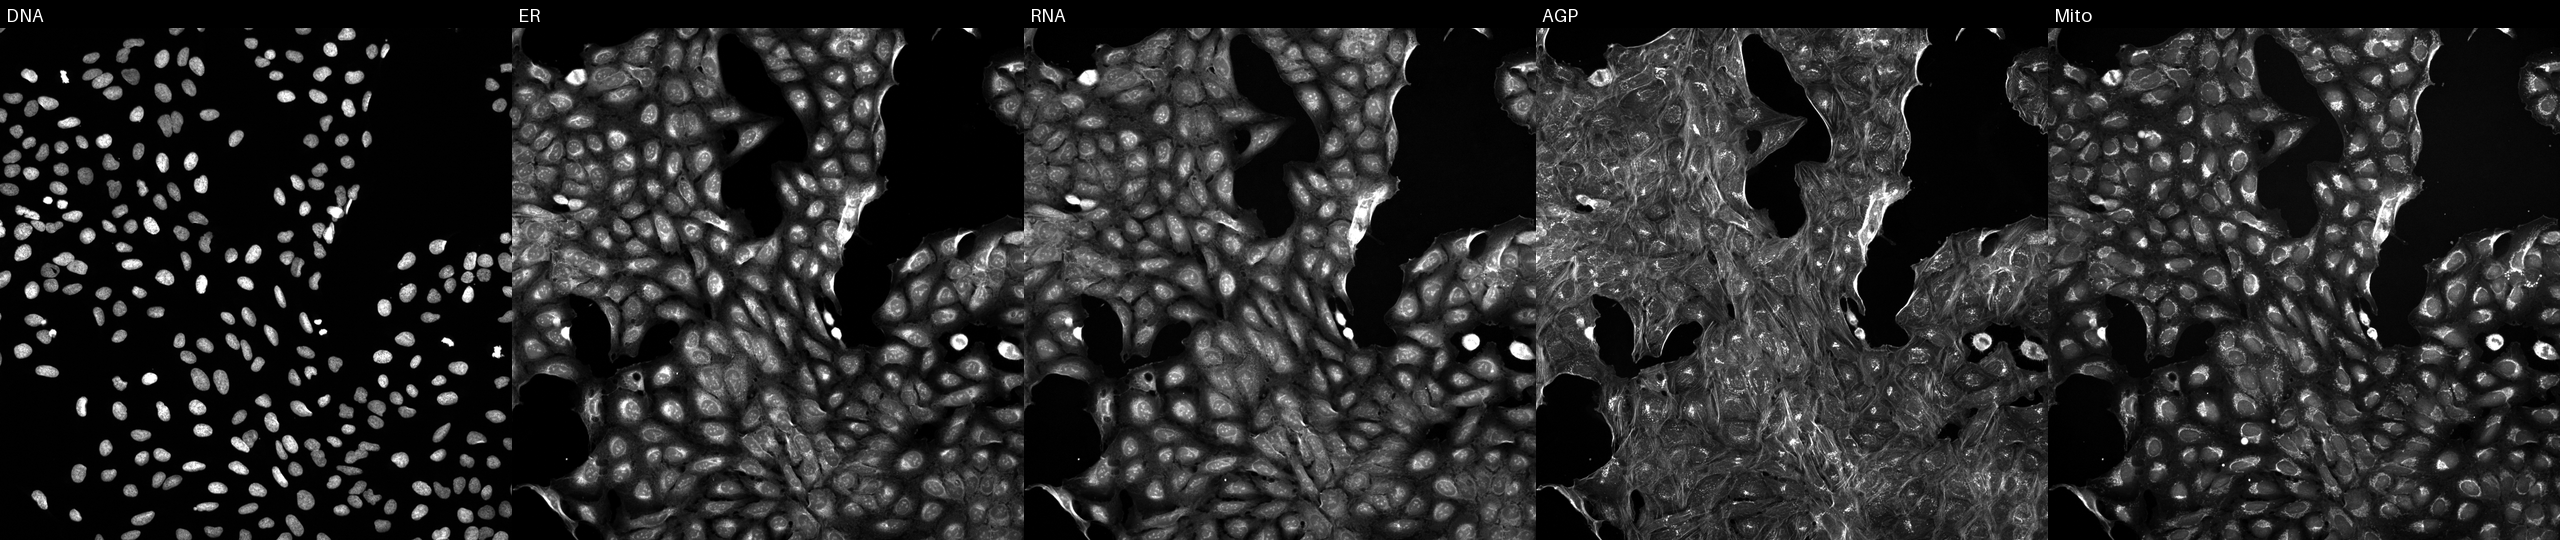
This image strip shows the five Cell Painting channels for a single field of U2OS cells treated with a small-molecule compound (InChIKey LMEKQMALGUDUQG-UHFFFAOYSA-N). From left to right: DNA, ER, RNA, AGP, and Mito.